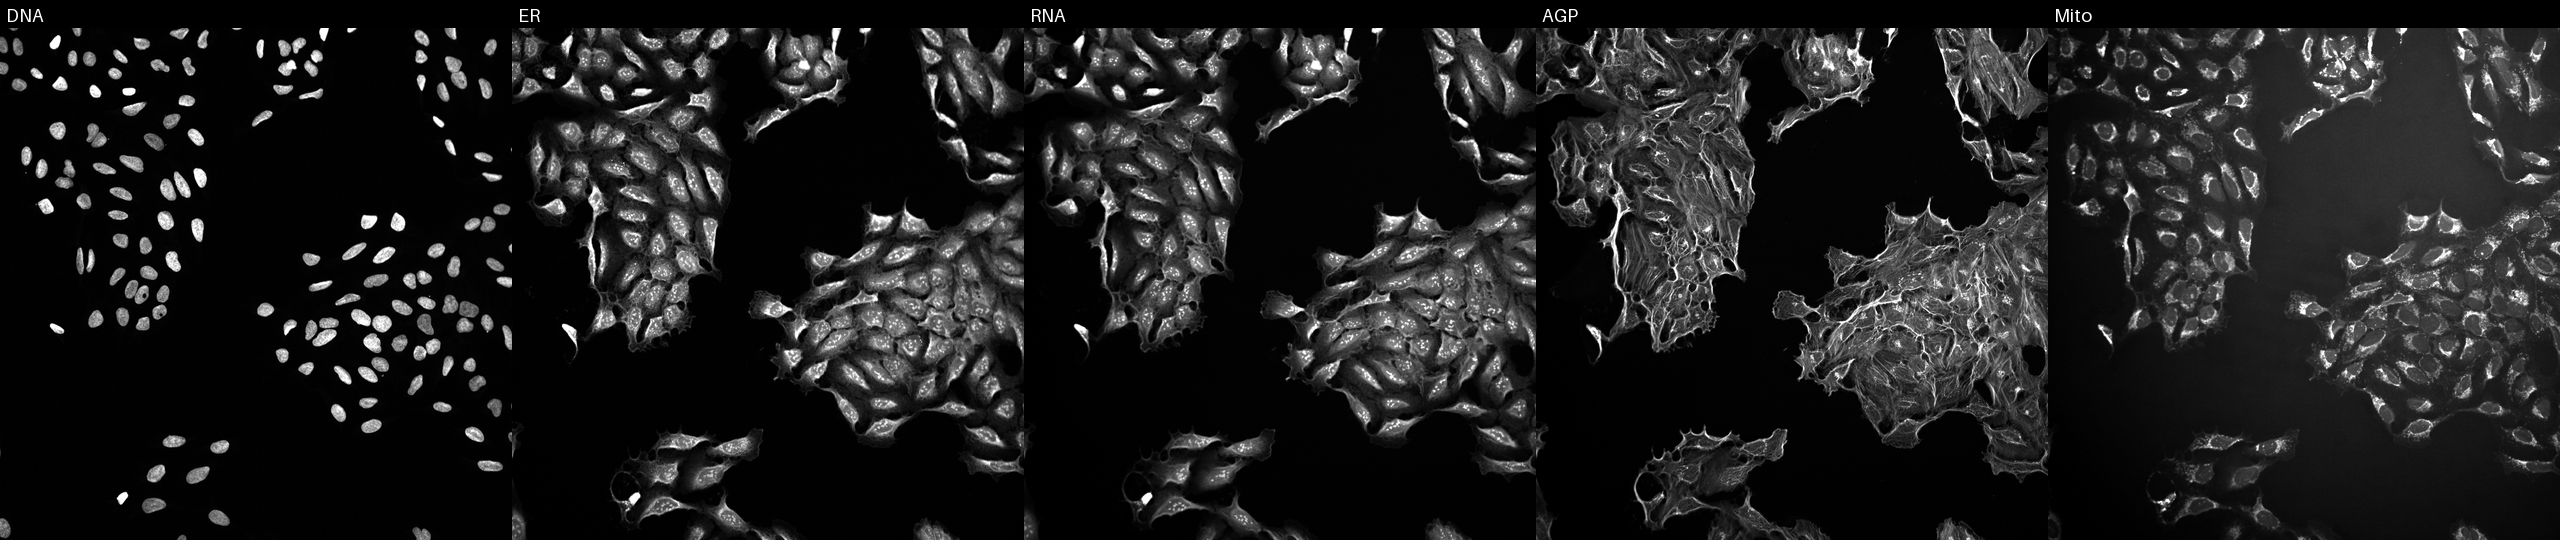
High-content fluorescence microscopy (Cell Painting). Cell line: U2OS. Perturbation: perturbed with a small-molecule compound (InChIKey PHSPJQZRQAJPPF-UHFFFAOYSA-N) (JUMP id JCP2022_068660). The five panels, left to right, show DNA, ER, RNA, AGP, and Mito.